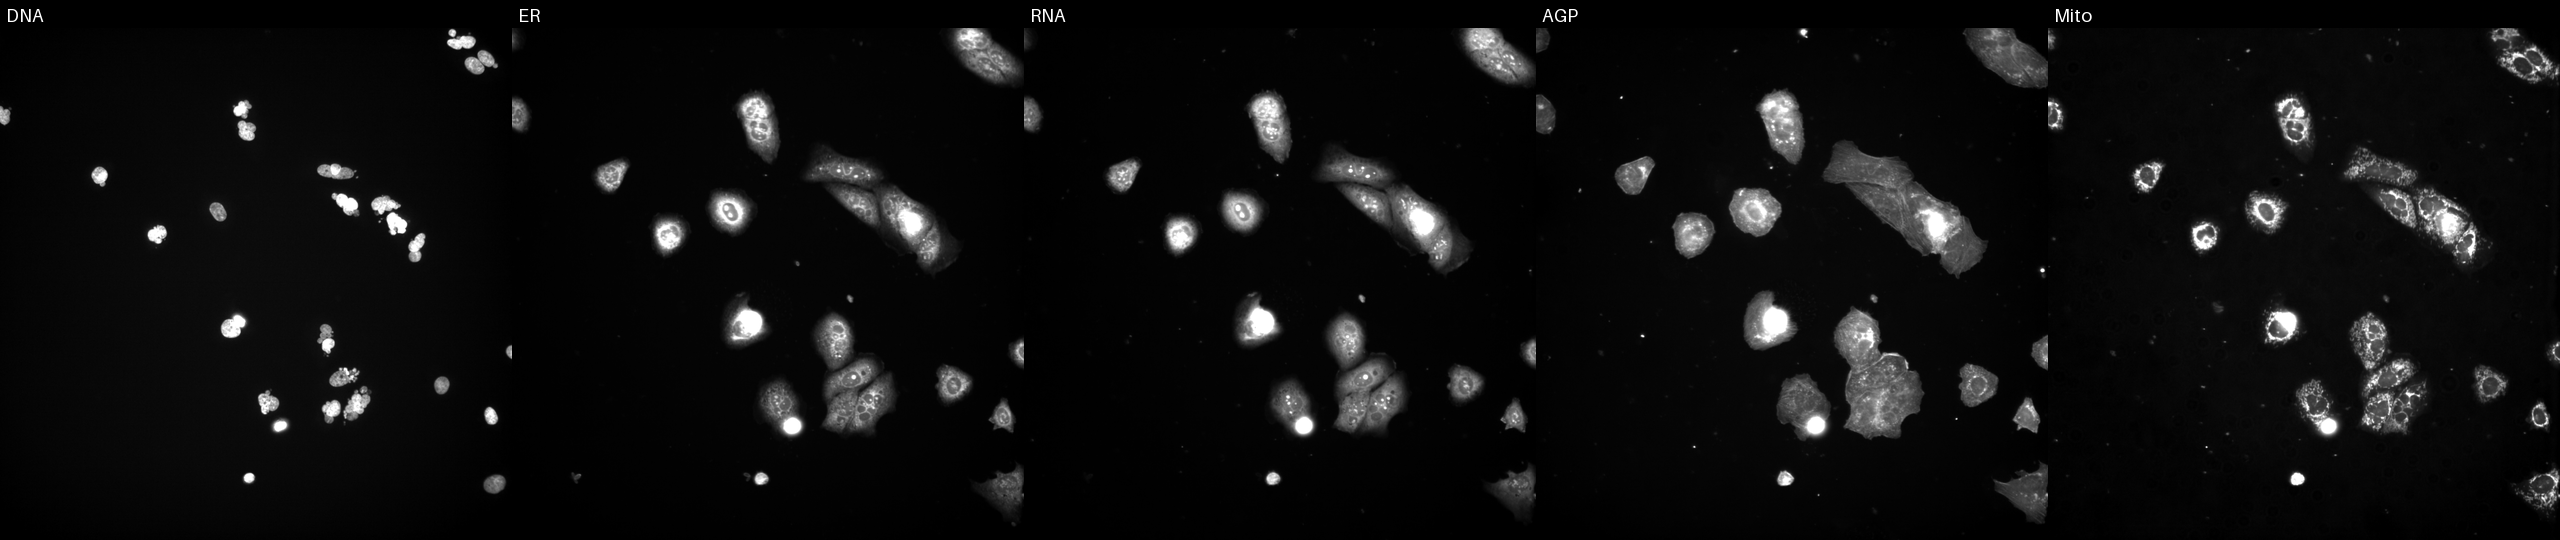
Five-channel Cell Painting image of U2OS cells perturbed with a small-molecule compound (JUMP id JCP2022_115976). From left to right: Hoechst 33342, concanavalin A, SYTO 14, phalloidin and WGA, MitoTracker. Source 3, plate BR5867b3, well M14.